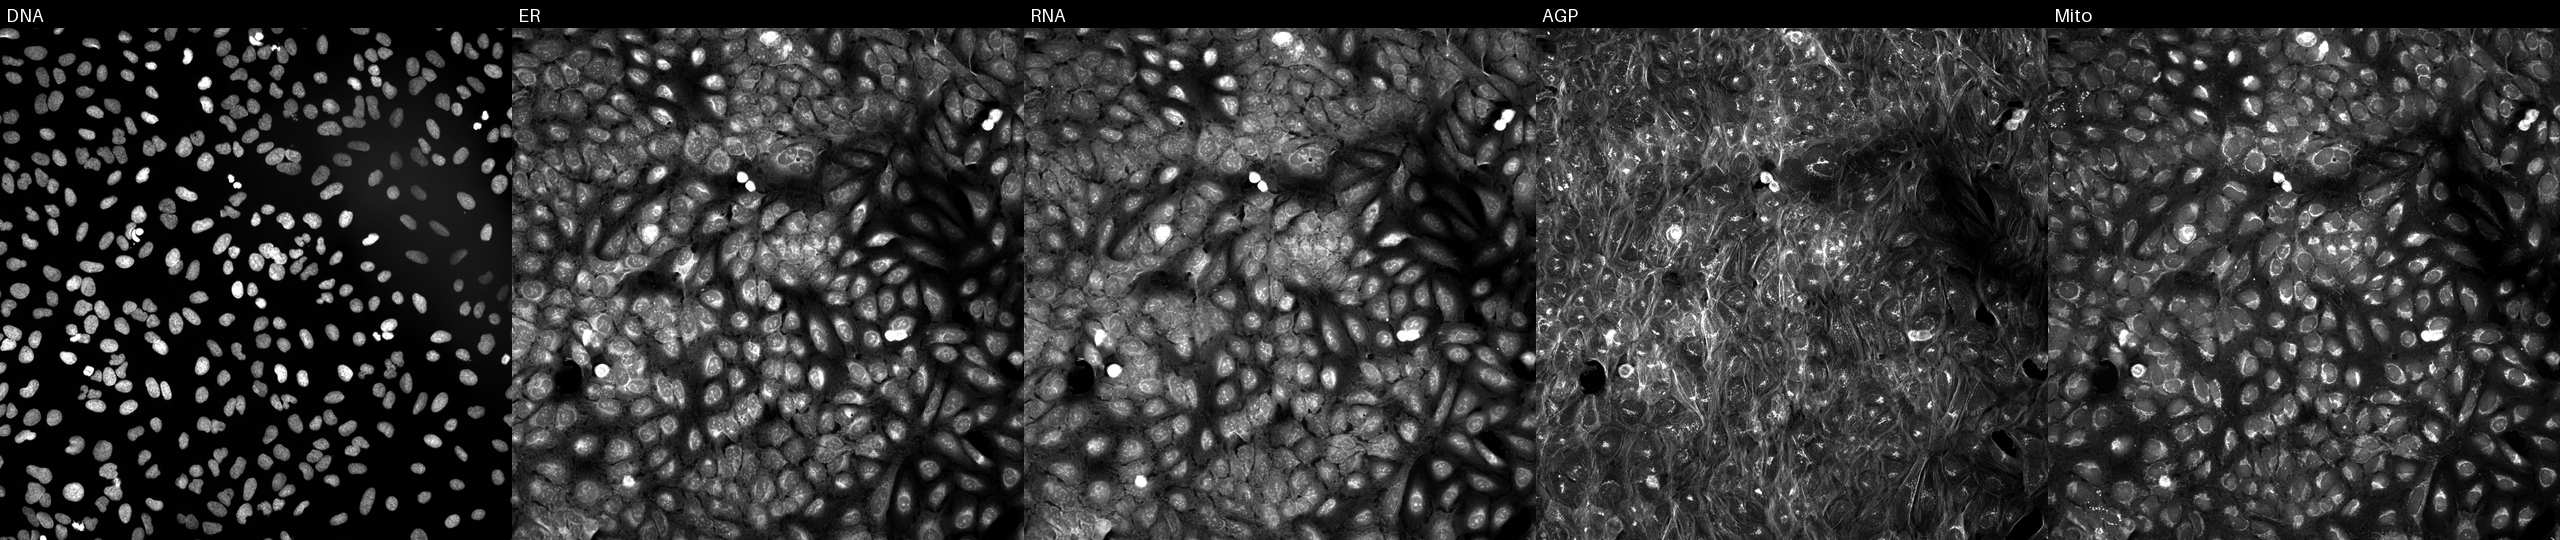
High-content fluorescence microscopy (Cell Painting). Cell line: U2OS. Perturbation: perturbed with a small-molecule compound (InChIKey ZESFDAKNYJQYKO-UHFFFAOYSA-N). From left to right: DNA (nuclei); ER (endoplasmic reticulum); RNA (nucleoli and cytoplasmic RNA); AGP (actin cytoskeleton, Golgi, and plasma membrane); Mito (mitochondria). Source 5, plate ACPJUM032, well P15.